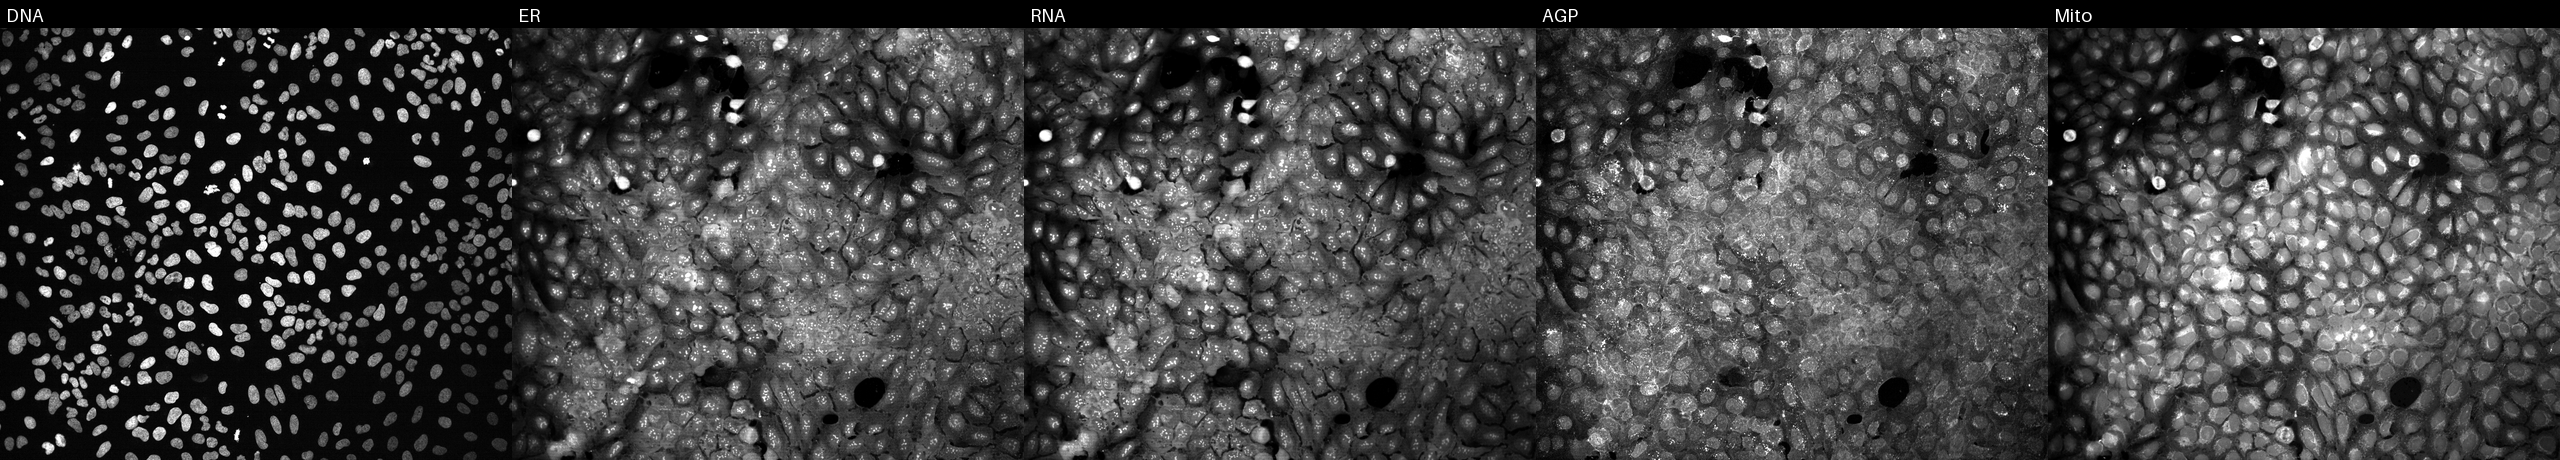
U2OS cells, Cell Painting assay, with a non-targeting CRISPR guide (negative control). Channels (left→right): Hoechst 33342, concanavalin A, SYTO 14, phalloidin and WGA, MitoTracker. Each panel is percentile-stretched 16-bit fluorescence.